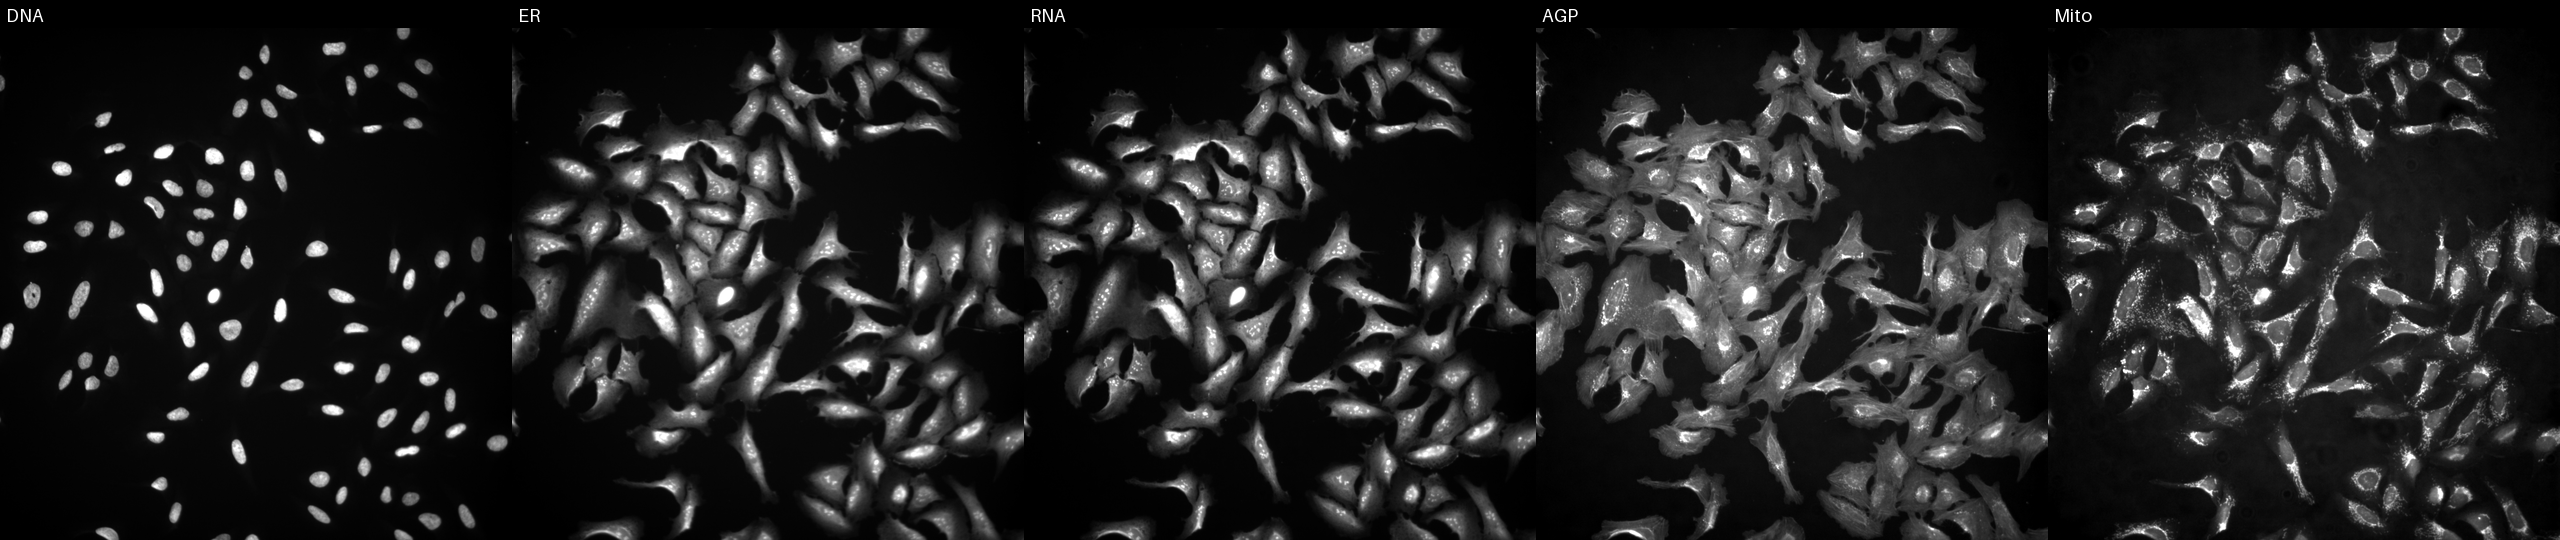
JUMP Cell Painting — ORF plate. U2OS cells transduced with an ORF construct for IRF9 (JUMP id JCP2022_902262). From left to right: Hoechst 33342, concanavalin A, SYTO 14, phalloidin and WGA, MitoTracker. Source 4, plate BR00117035, well A07.